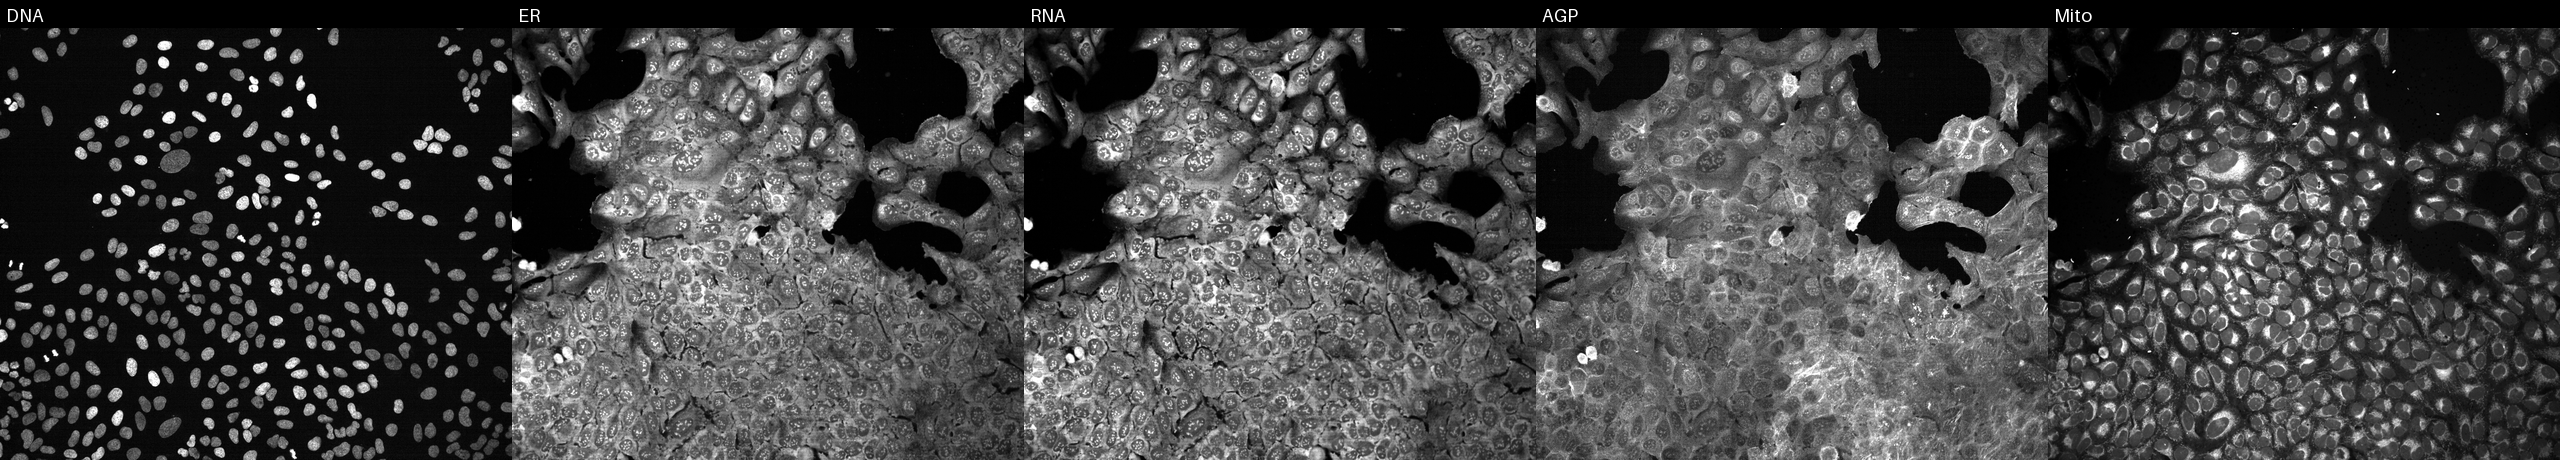
Five-channel Cell Painting image of U2OS cells with a non-targeting CRISPR guide (negative control) (JUMP id JCP2022_800002). From left to right: DNA, ER, RNA, AGP, and Mito.